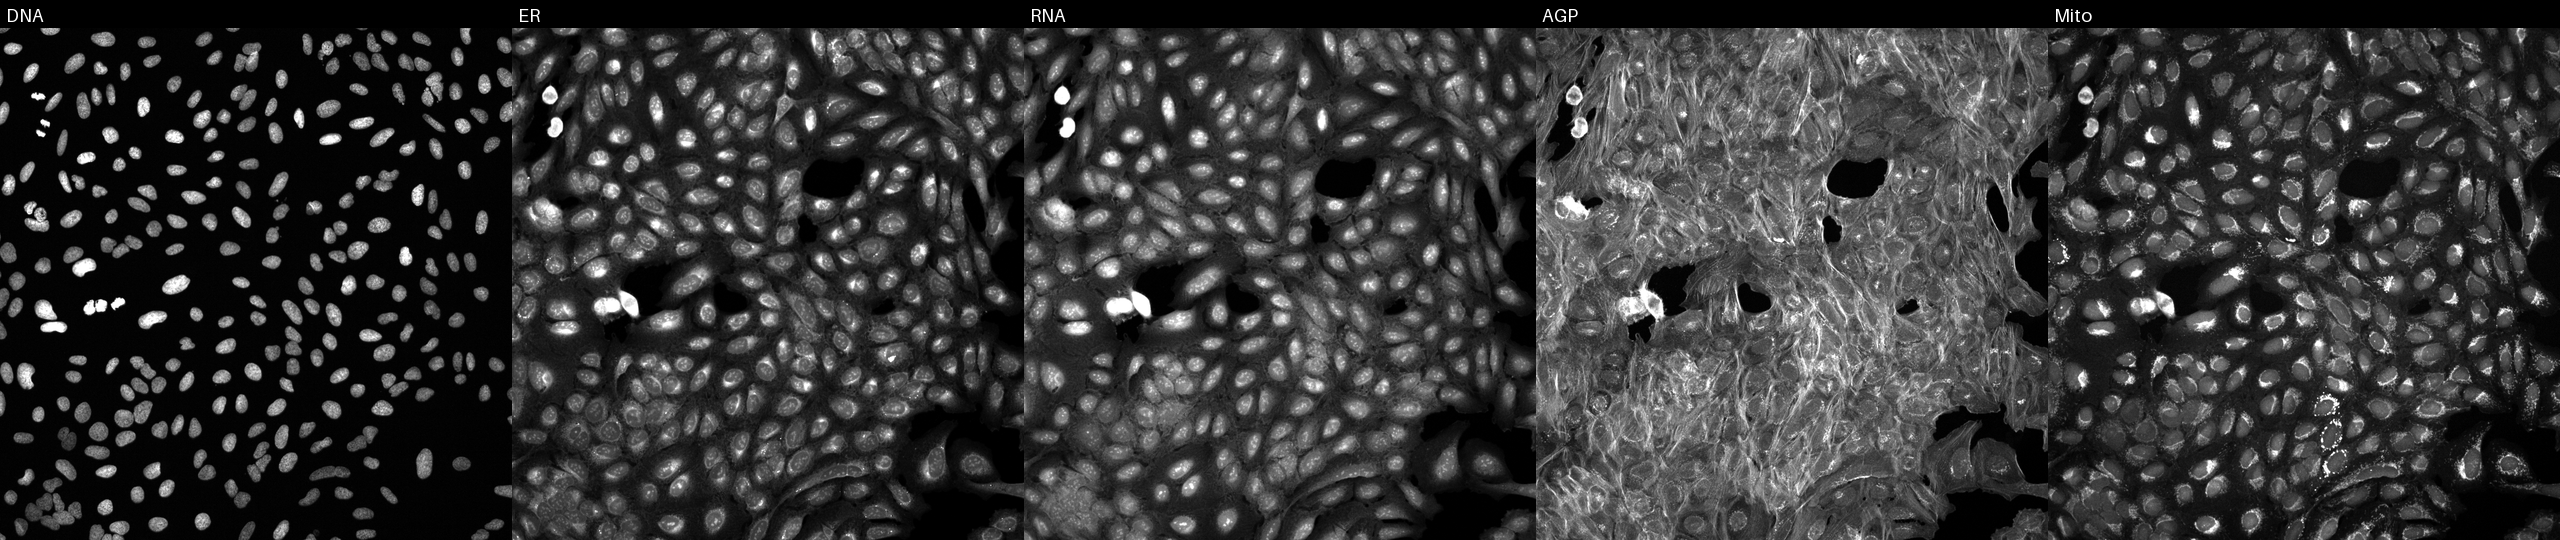
This image strip shows the five Cell Painting channels for a single field of U2OS cells exposed to a small-molecule compound [SMILES: CCNC1CN(CCCOC)S(=O)(=O)c2sc(S(N)(=O)=O)cc21]. The five panels, left to right, show DNA (nuclei); ER (endoplasmic reticulum); RNA (nucleoli and cytoplasmic RNA); AGP (actin cytoskeleton, Golgi, and plasma membrane); Mito (mitochondria).